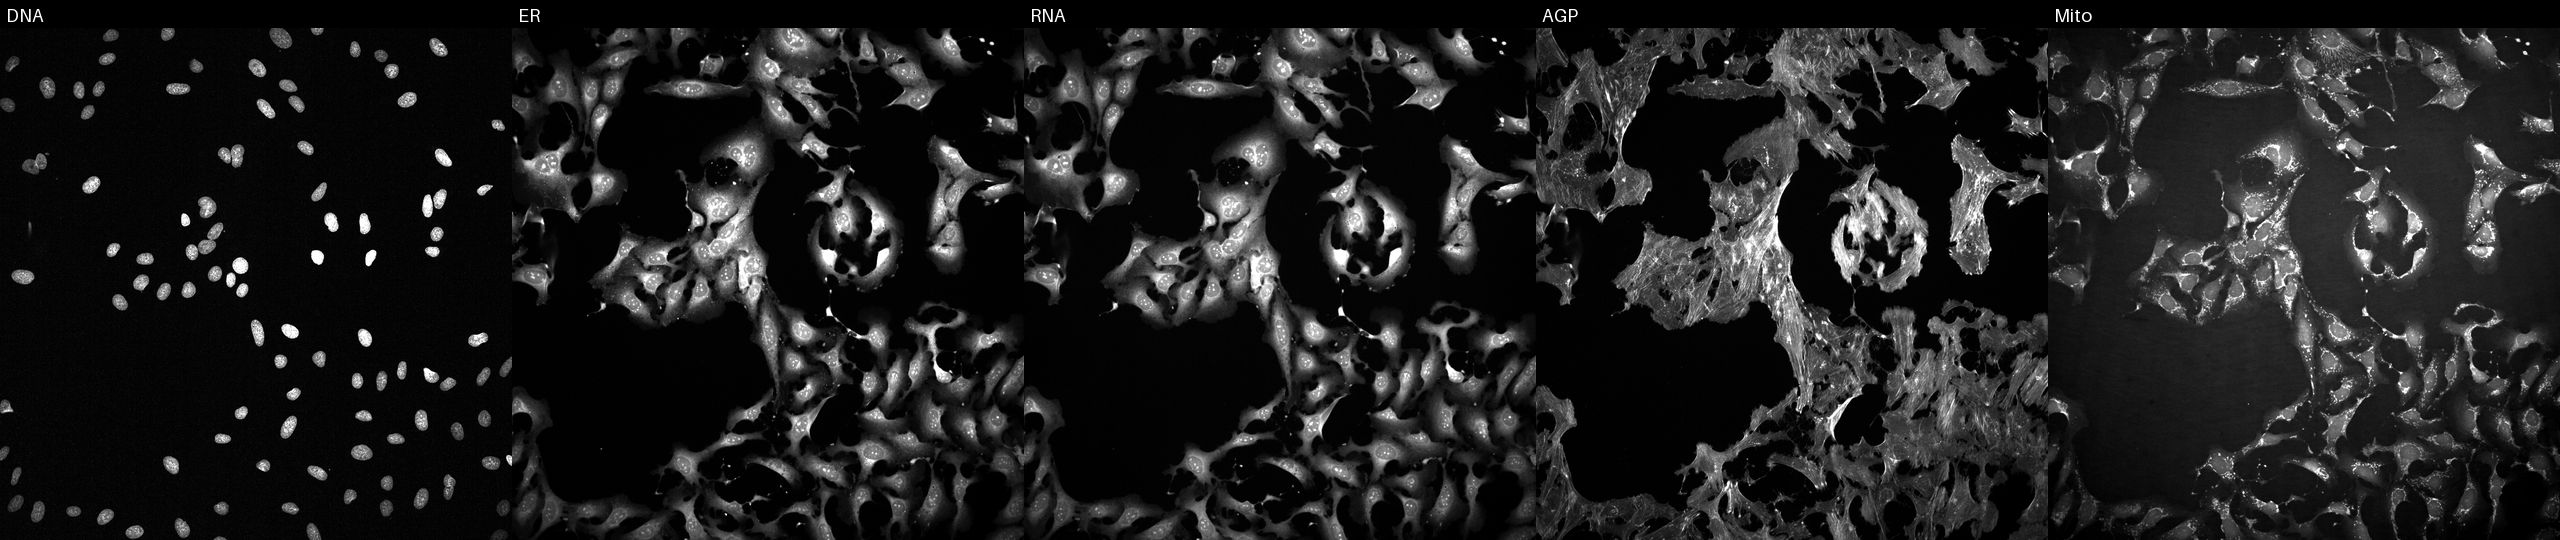
JUMP Cell Painting — COMPOUND plate. U2OS cells exposed to the positive-control compound FK-866 (JUMP id JCP2022_046054). Channels (left→right): Hoechst 33342, concanavalin A, SYTO 14, phalloidin and WGA, MitoTracker.